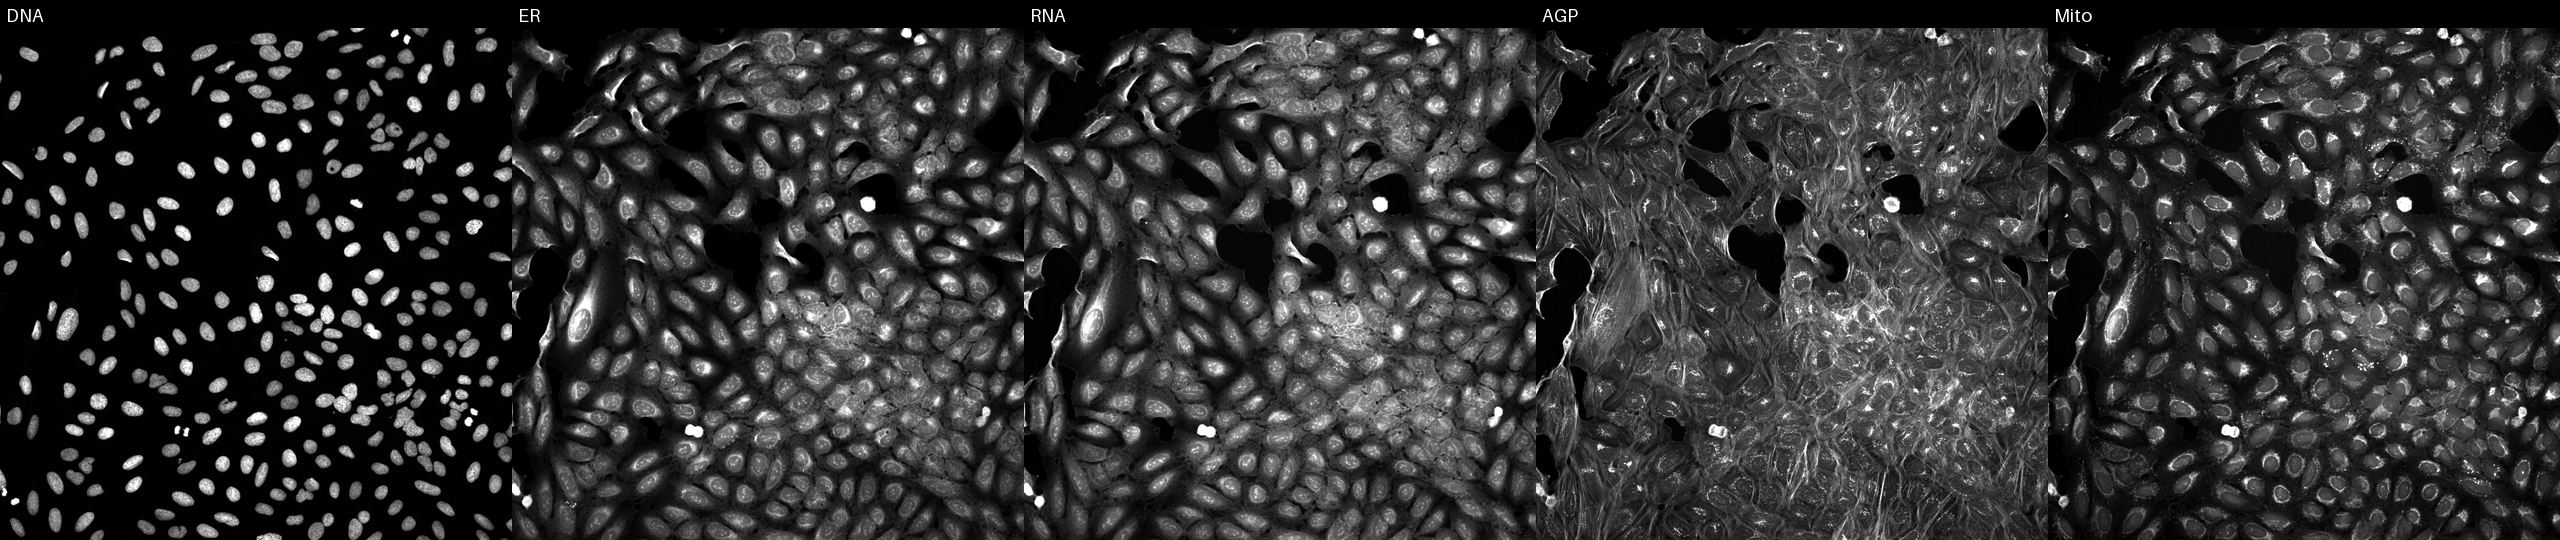
The five panels, left to right, show DNA (nuclei); ER (endoplasmic reticulum); RNA (nucleoli and cytoplasmic RNA); AGP (actin cytoskeleton, Golgi, and plasma membrane); Mito (mitochondria). U2OS osteosarcoma cells treated with DMSO vehicle only (negative control). Cell Painting assay, JUMP-CP dataset.